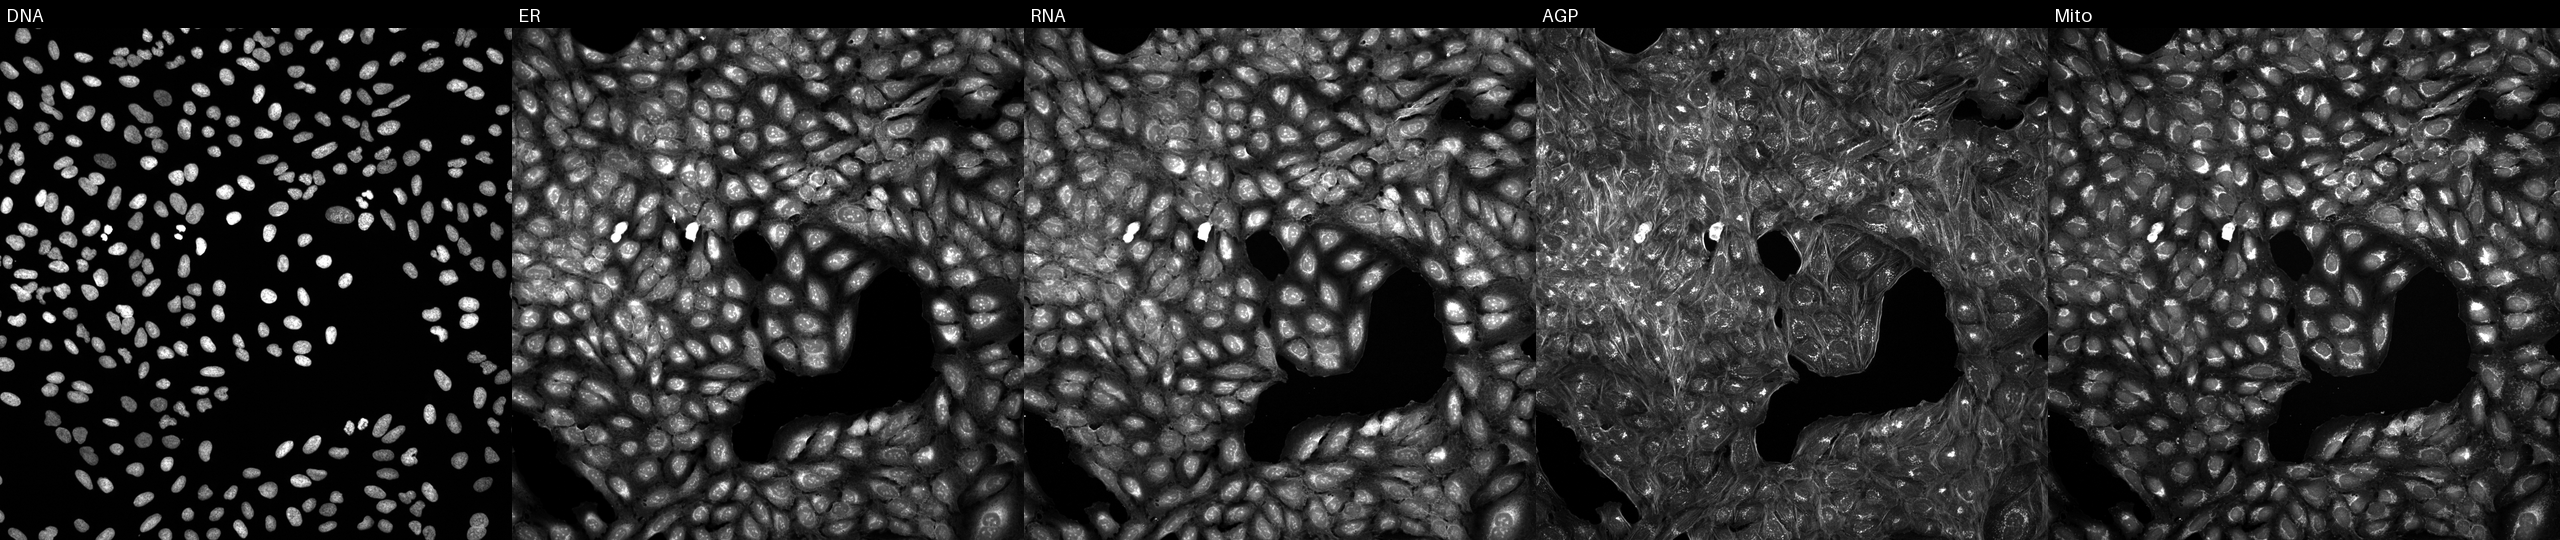
High-content fluorescence microscopy (Cell Painting). Cell line: U2OS. Perturbation: perturbed with a small-molecule compound (InChIKey DHQBQWYIGOWACE-UHFFFAOYSA-N). Channels (left→right): Hoechst 33342, concanavalin A, SYTO 14, phalloidin and WGA, MitoTracker. Source 5, plate APTJUM106, well E19.